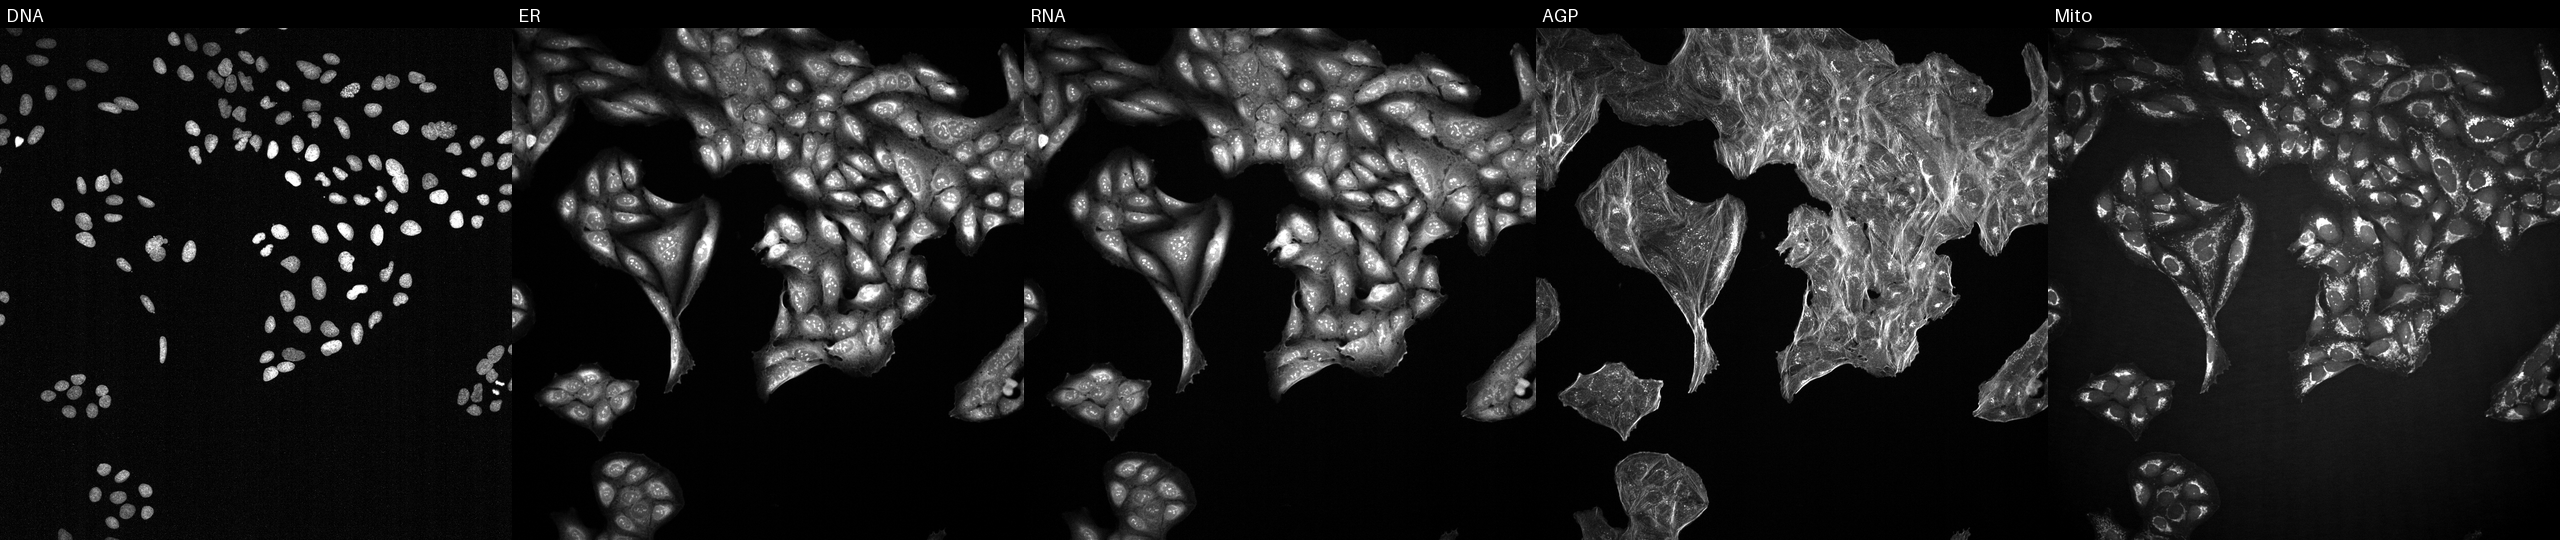
High-content fluorescence microscopy (Cell Painting). Cell line: U2OS. Perturbation: perturbed with a small-molecule compound (JUMP id JCP2022_112702). The five panels, left to right, show DNA, ER, RNA, AGP, and Mito. Source 2, plate 1053599503, well G22.